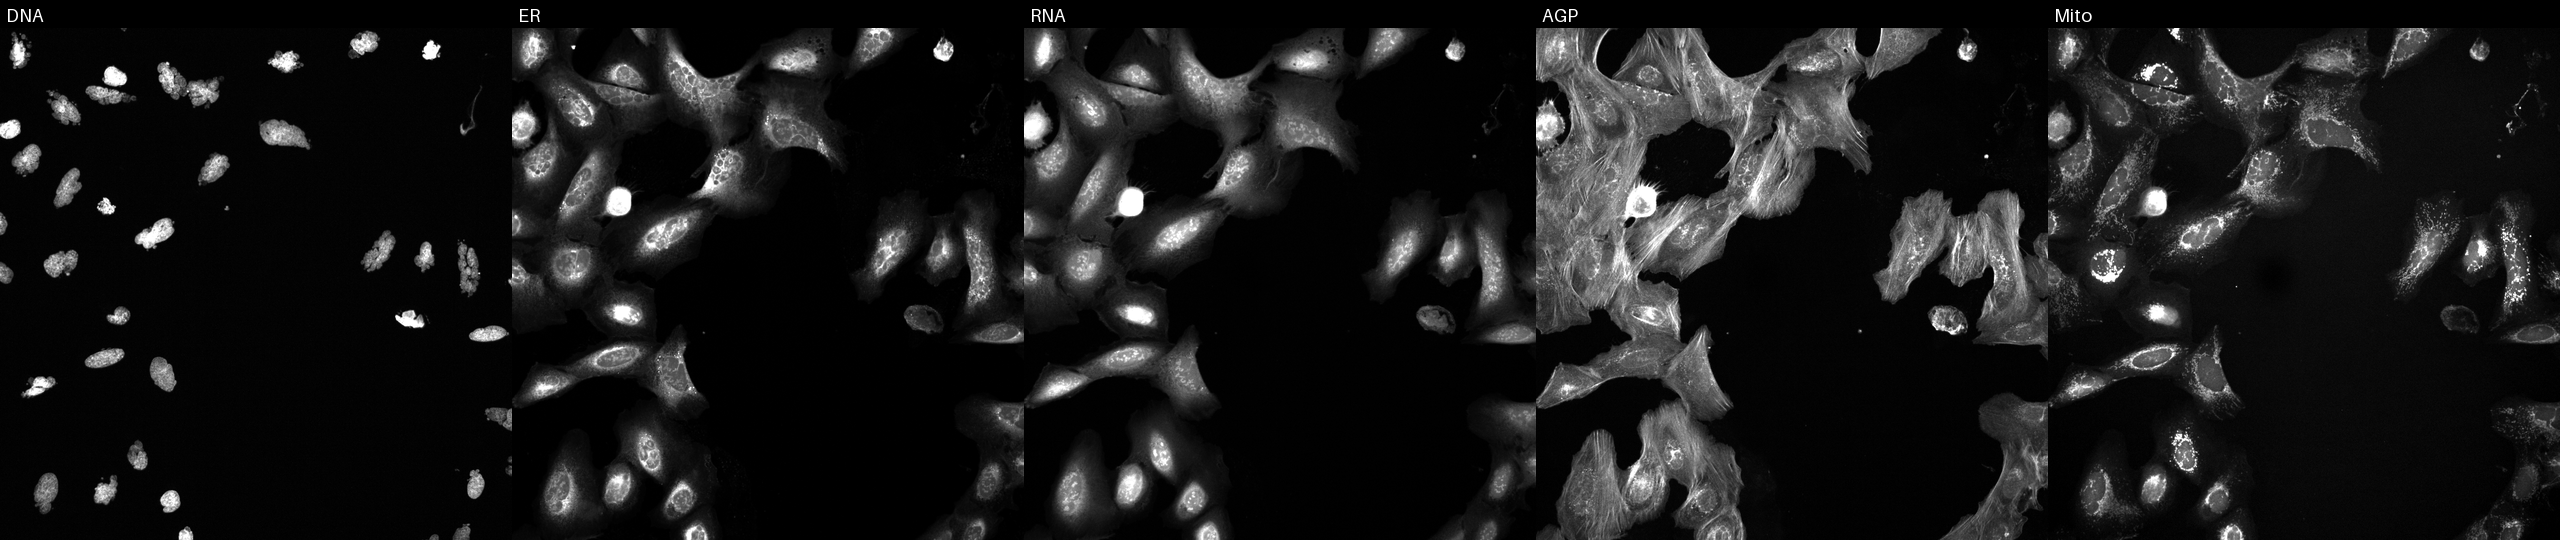
Five-channel Cell Painting image of U2OS cells exposed to the positive-control compound AMG900 (JUMP id JCP2022_037716). The five panels, left to right, show DNA, ER, RNA, AGP, and Mito.